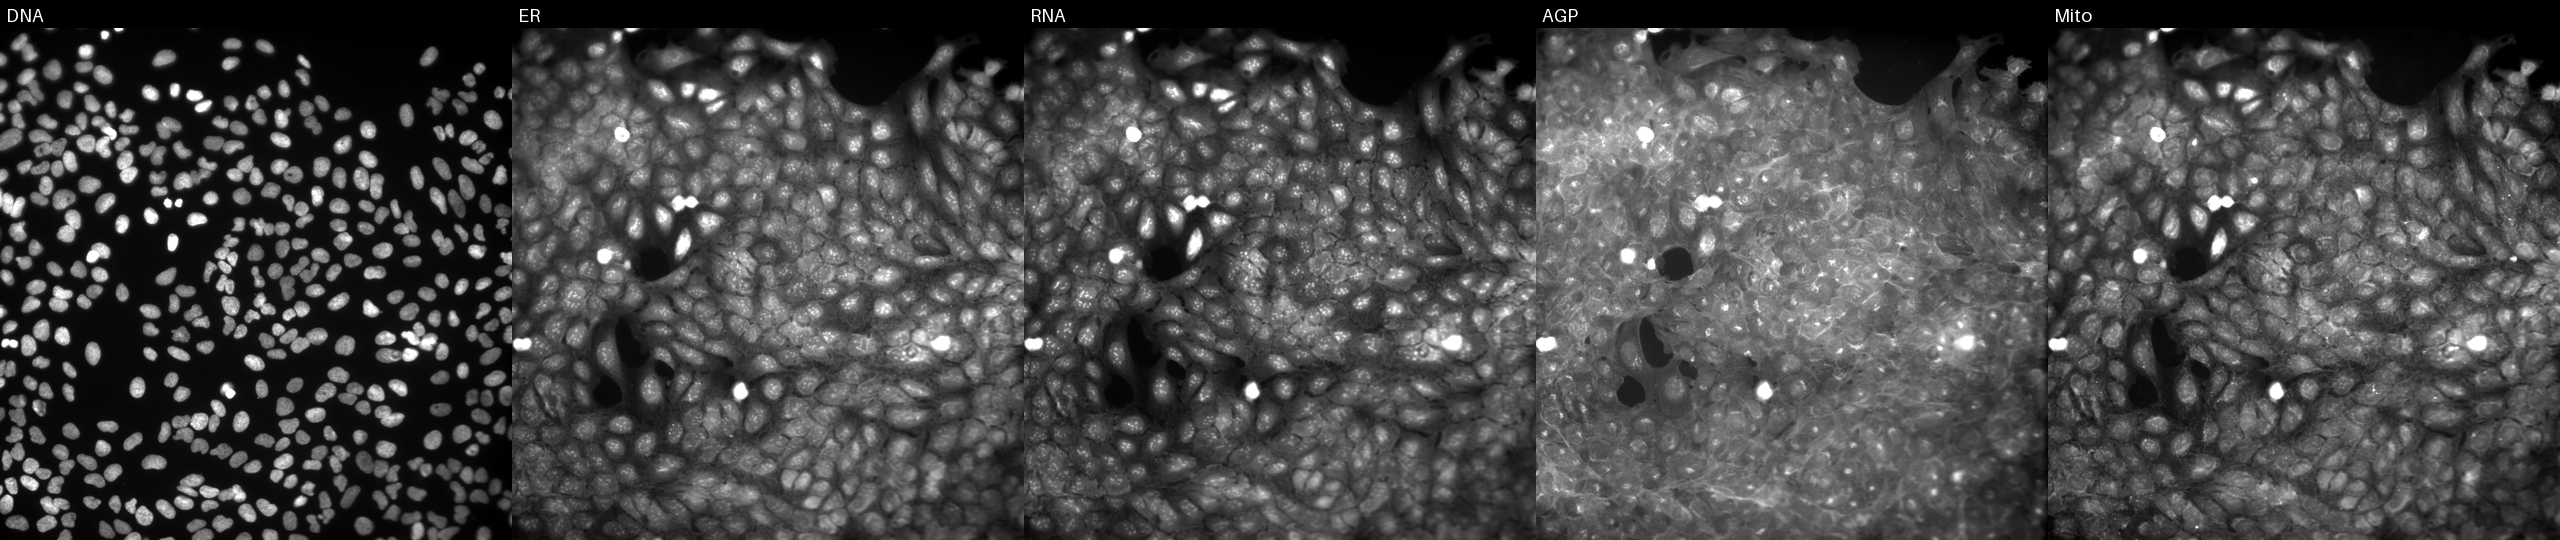
This image strip shows the five Cell Painting channels for a single field of U2OS cells perturbed with a small-molecule compound (JUMP id JCP2022_081862). Panels show, left to right, Hoechst 33342, concanavalin A, SYTO 14, phalloidin and WGA, MitoTracker. Source 9, plate GR00003381, well AE33.